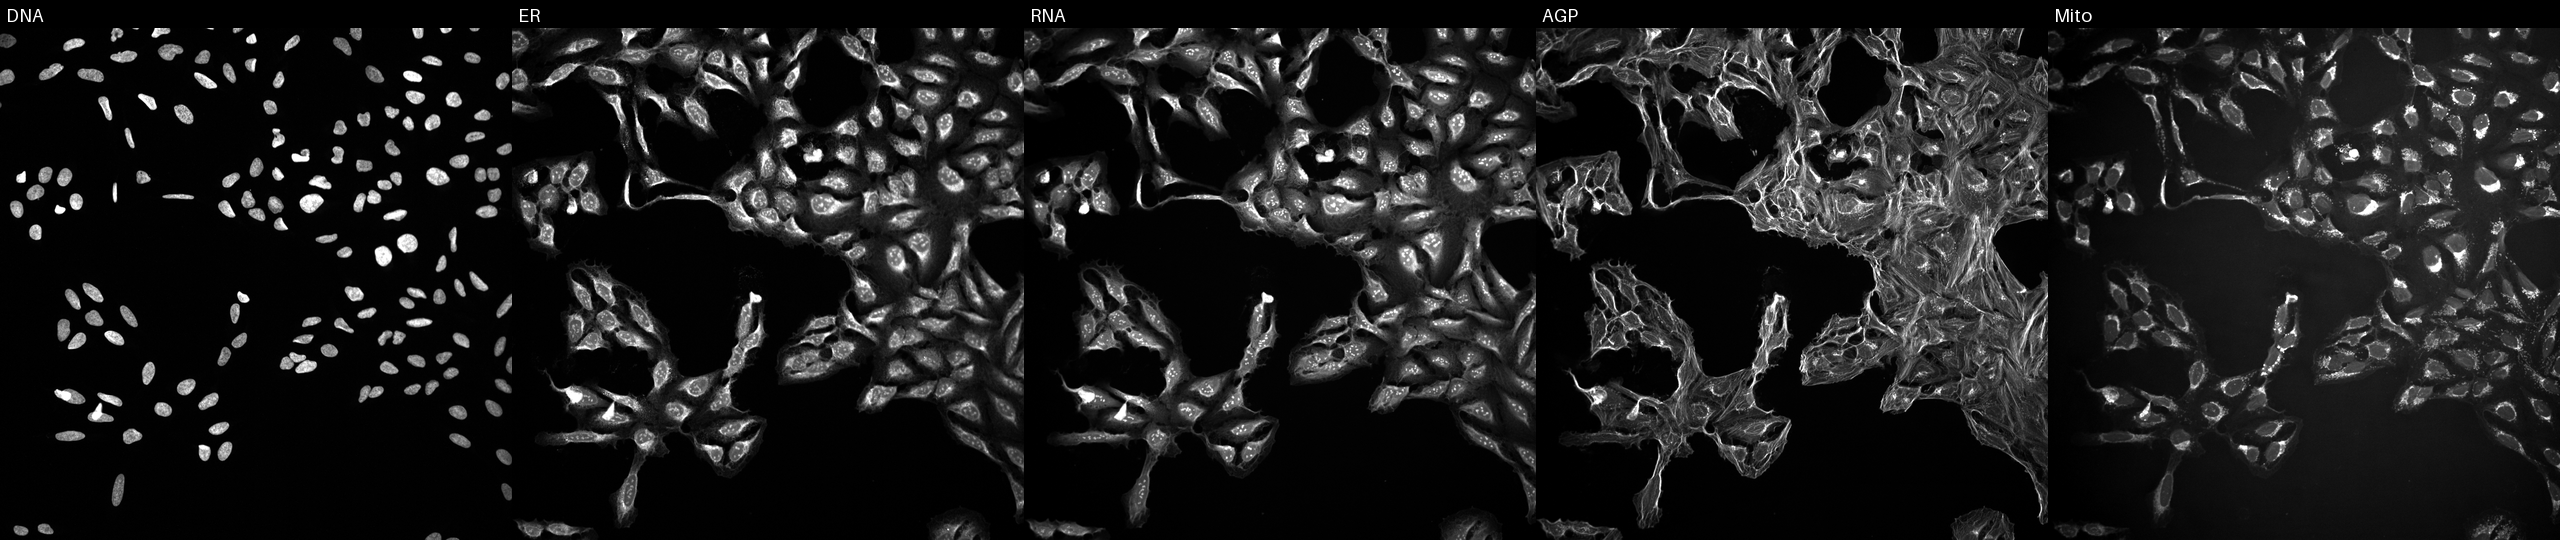
U2OS cells, Cell Painting assay, exposed to a small-molecule compound (JUMP id JCP2022_076233). Panels show, left to right, DNA (nuclei); ER (endoplasmic reticulum); RNA (nucleoli and cytoplasmic RNA); AGP (actin cytoskeleton, Golgi, and plasma membrane); Mito (mitochondria). Each panel is percentile-stretched 16-bit fluorescence.